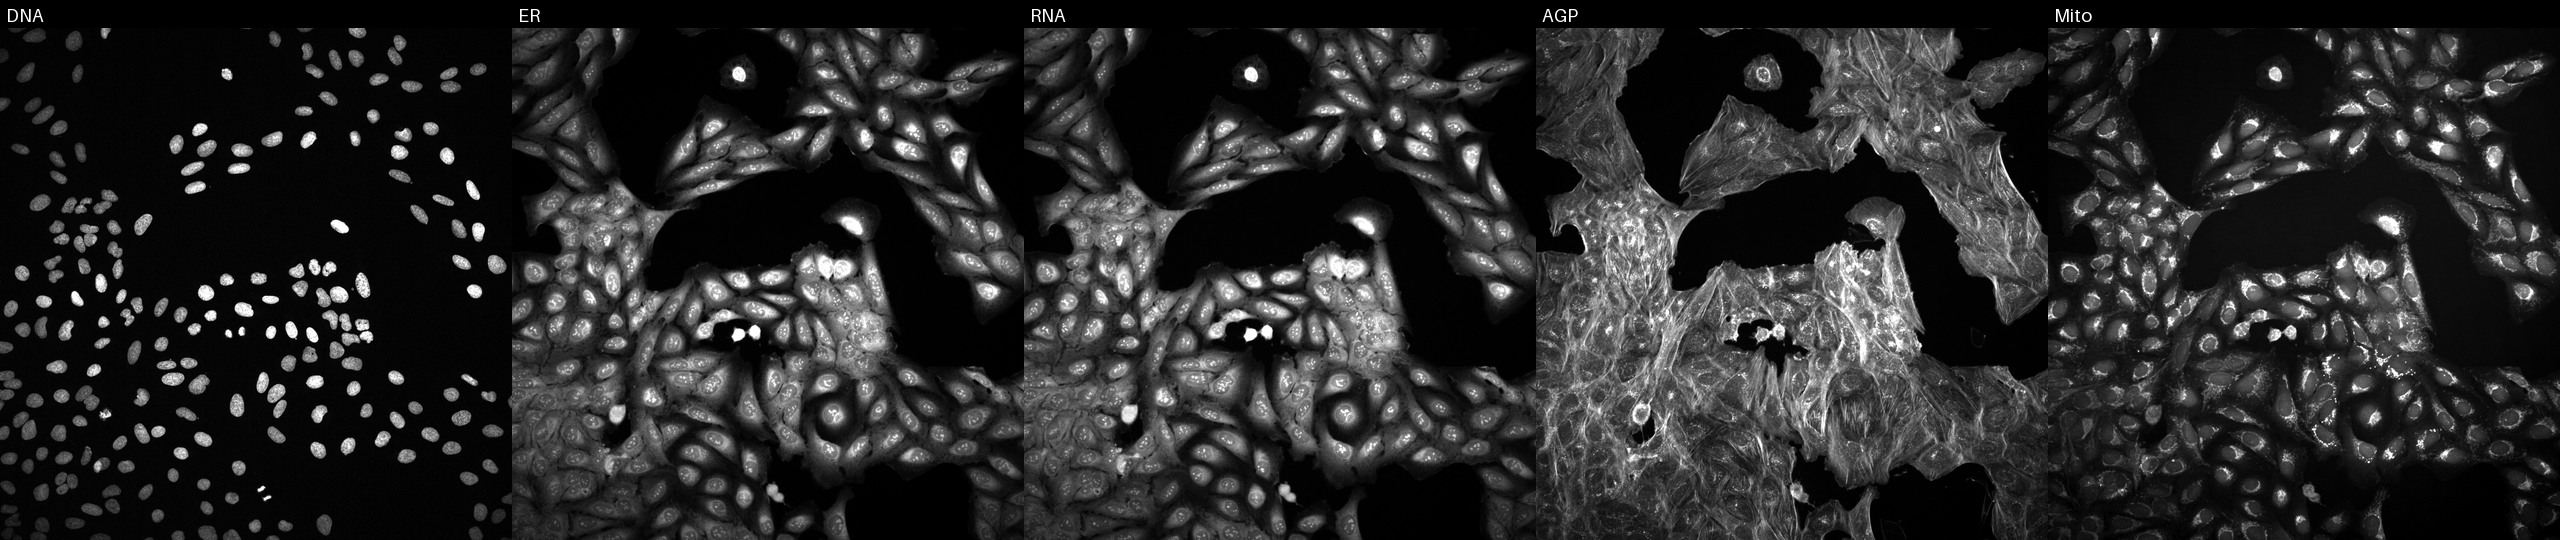
Five-channel Cell Painting image of U2OS cells treated with a small-molecule compound (InChIKey KSCFJBIXMNOVSH-UHFFFAOYSA-N) (JUMP id JCP2022_046649). Panels show, left to right, DNA (nuclei); ER (endoplasmic reticulum); RNA (nucleoli and cytoplasmic RNA); AGP (actin cytoskeleton, Golgi, and plasma membrane); Mito (mitochondria).